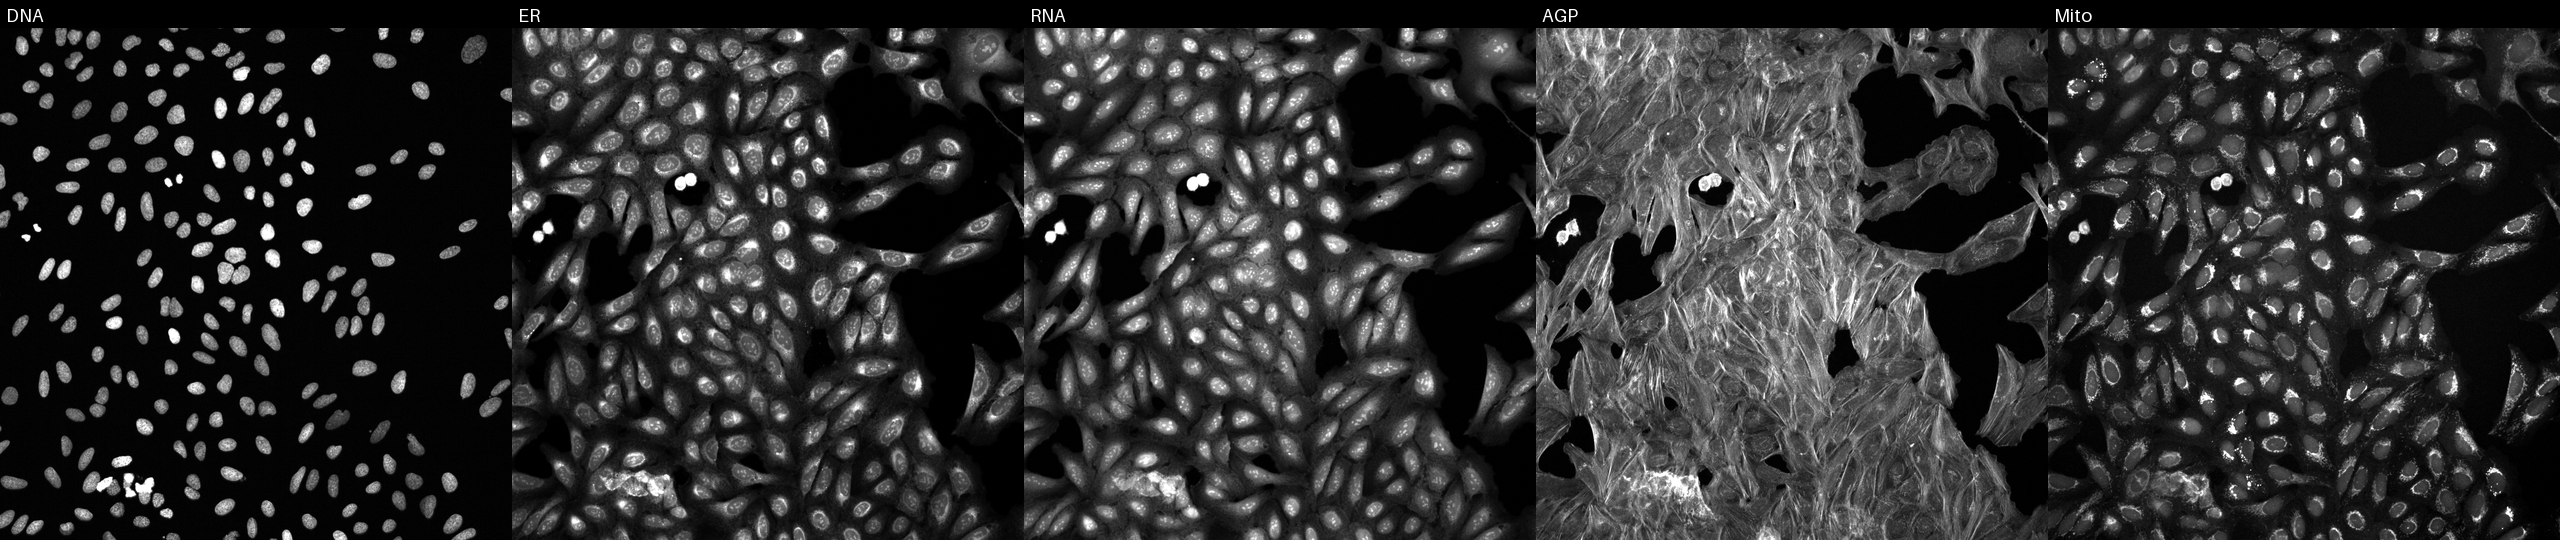
This image strip shows the five Cell Painting channels for a single field of U2OS cells perturbed with a small-molecule compound (InChIKey QOOOLBTWOGMFIH-UHFFFAOYSA-N). Channels (left→right): DNA (nuclei); ER (endoplasmic reticulum); RNA (nucleoli and cytoplasmic RNA); AGP (actin cytoskeleton, Golgi, and plasma membrane); Mito (mitochondria). Source 6, plate 110000293082, well N06.